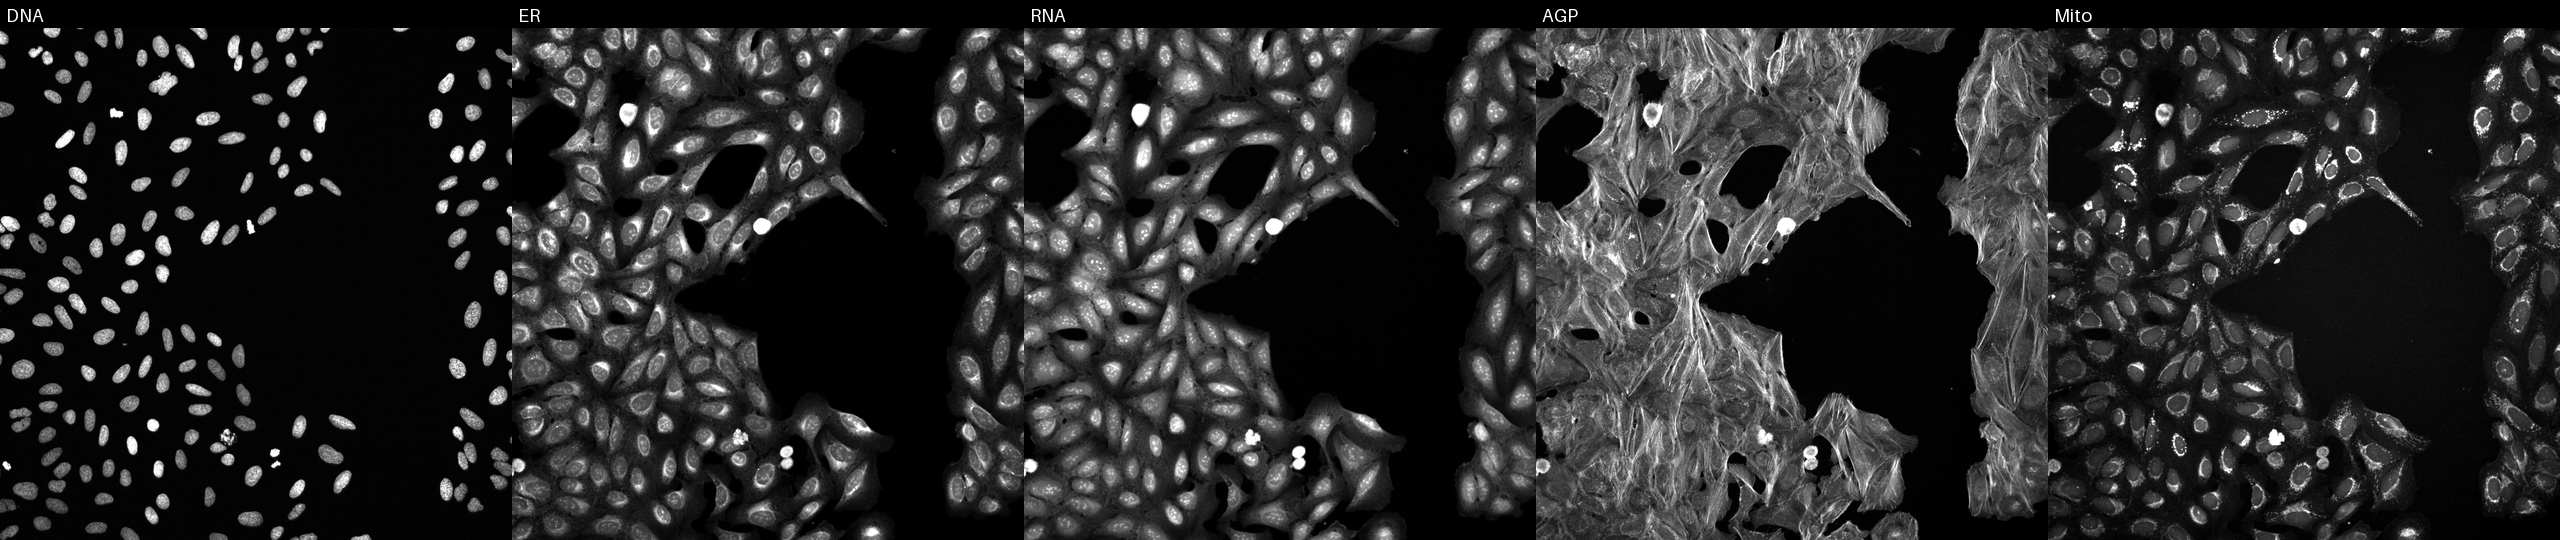
Panels show, left to right, DNA, ER, RNA, AGP, and Mito. U2OS osteosarcoma cells perturbed with a small-molecule compound. Cell Painting assay, JUMP-CP dataset.